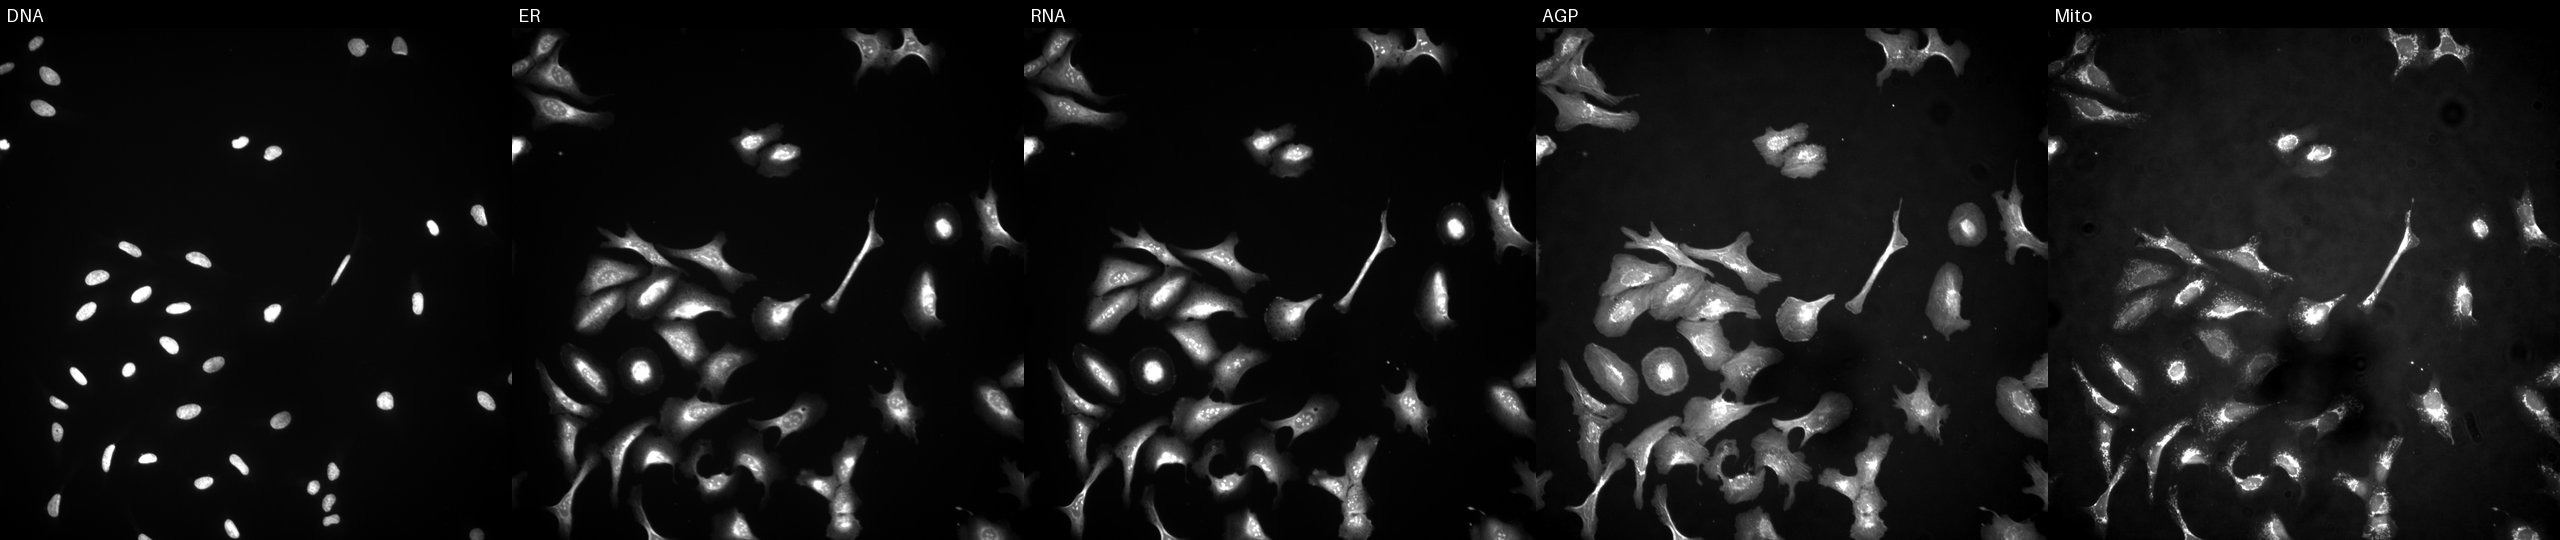
High-content fluorescence microscopy (Cell Painting). Cell line: U2OS. Perturbation: with SPATA45 overexpressed (ORF). Channels (left→right): DNA, ER, RNA, AGP, and Mito. Source 4, plate BR00124790, well M08.